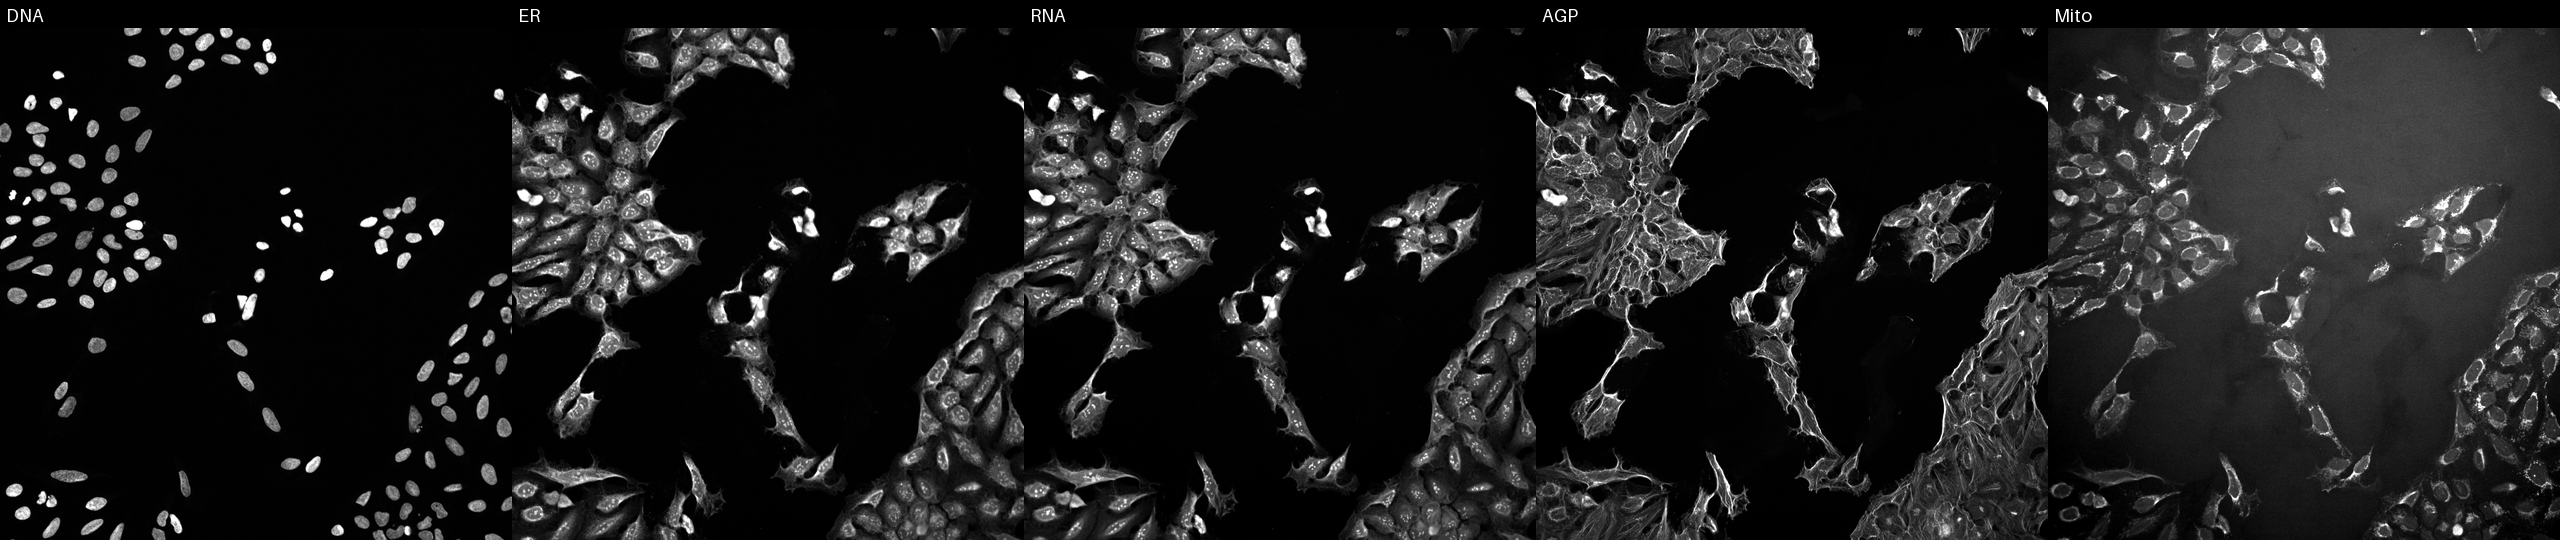
U2OS cells, Cell Painting assay, treated with a small-molecule compound (InChIKey XEYBRNLFEZDVAW-UHFFFAOYSA-N) (JUMP id JCP2022_103217). Panels show, left to right, DNA, ER, RNA, AGP, and Mito. Each panel is percentile-stretched 16-bit fluorescence.